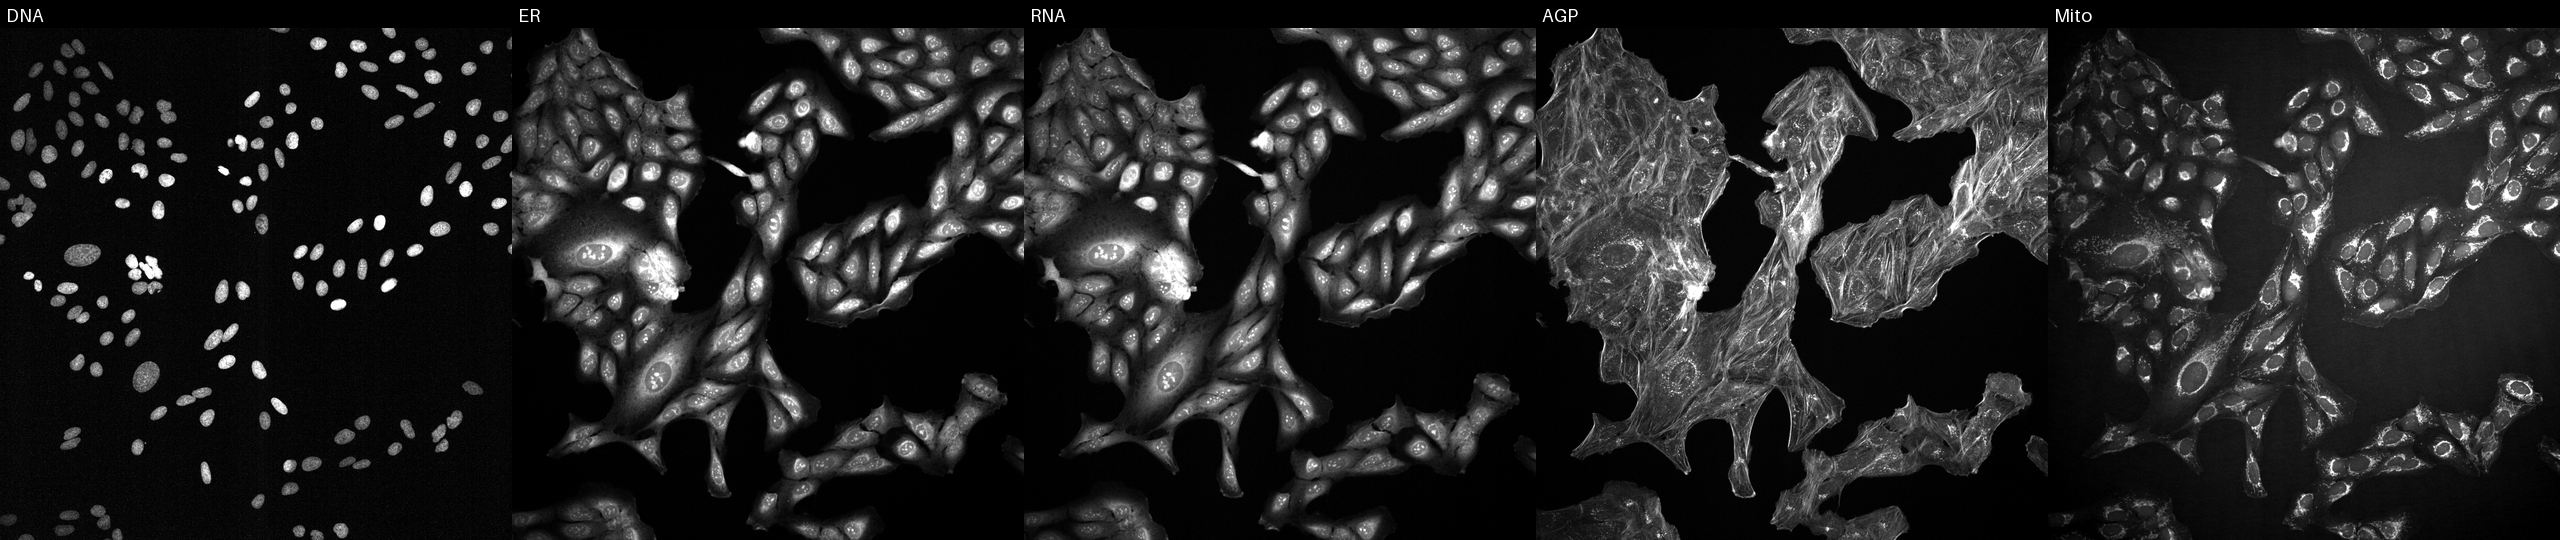
U2OS cells, Cell Painting assay, exposed to a small-molecule compound (InChIKey HAQDEJPEAKWAAM-UHFFFAOYSA-N). The five panels, left to right, show DNA (nuclei); ER (endoplasmic reticulum); RNA (nucleoli and cytoplasmic RNA); AGP (actin cytoskeleton, Golgi, and plasma membrane); Mito (mitochondria). Each panel is percentile-stretched 16-bit fluorescence.